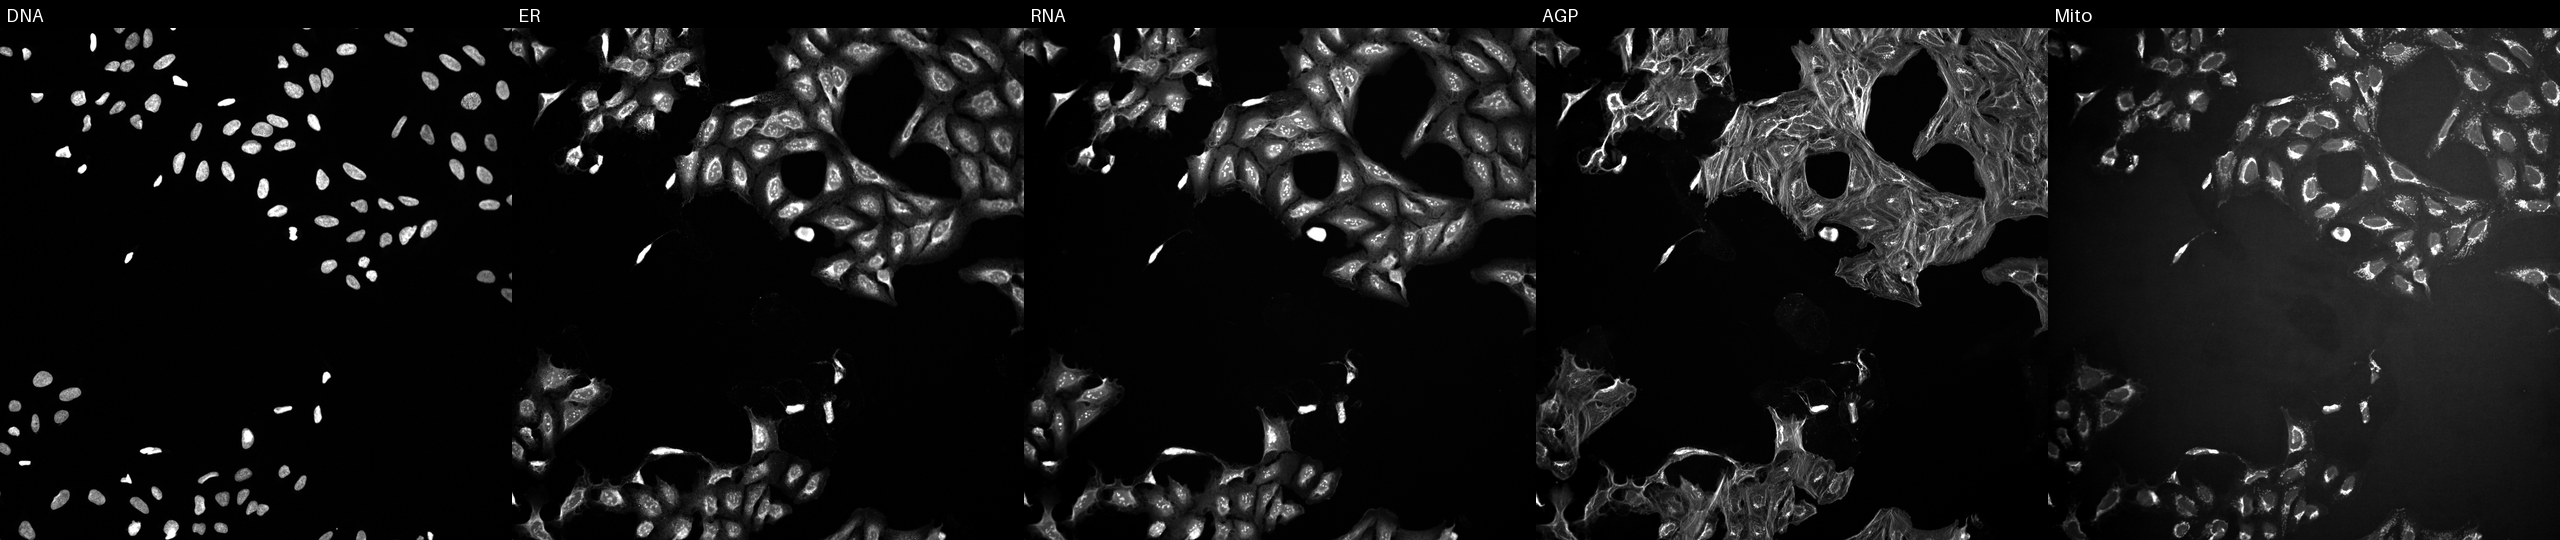
This image strip shows the five Cell Painting channels for a single field of U2OS cells treated with a small-molecule compound (InChIKey UMUPQWIGCOZEOY-UHFFFAOYSA-N). Channels (left→right): DNA, ER, RNA, AGP, and Mito.